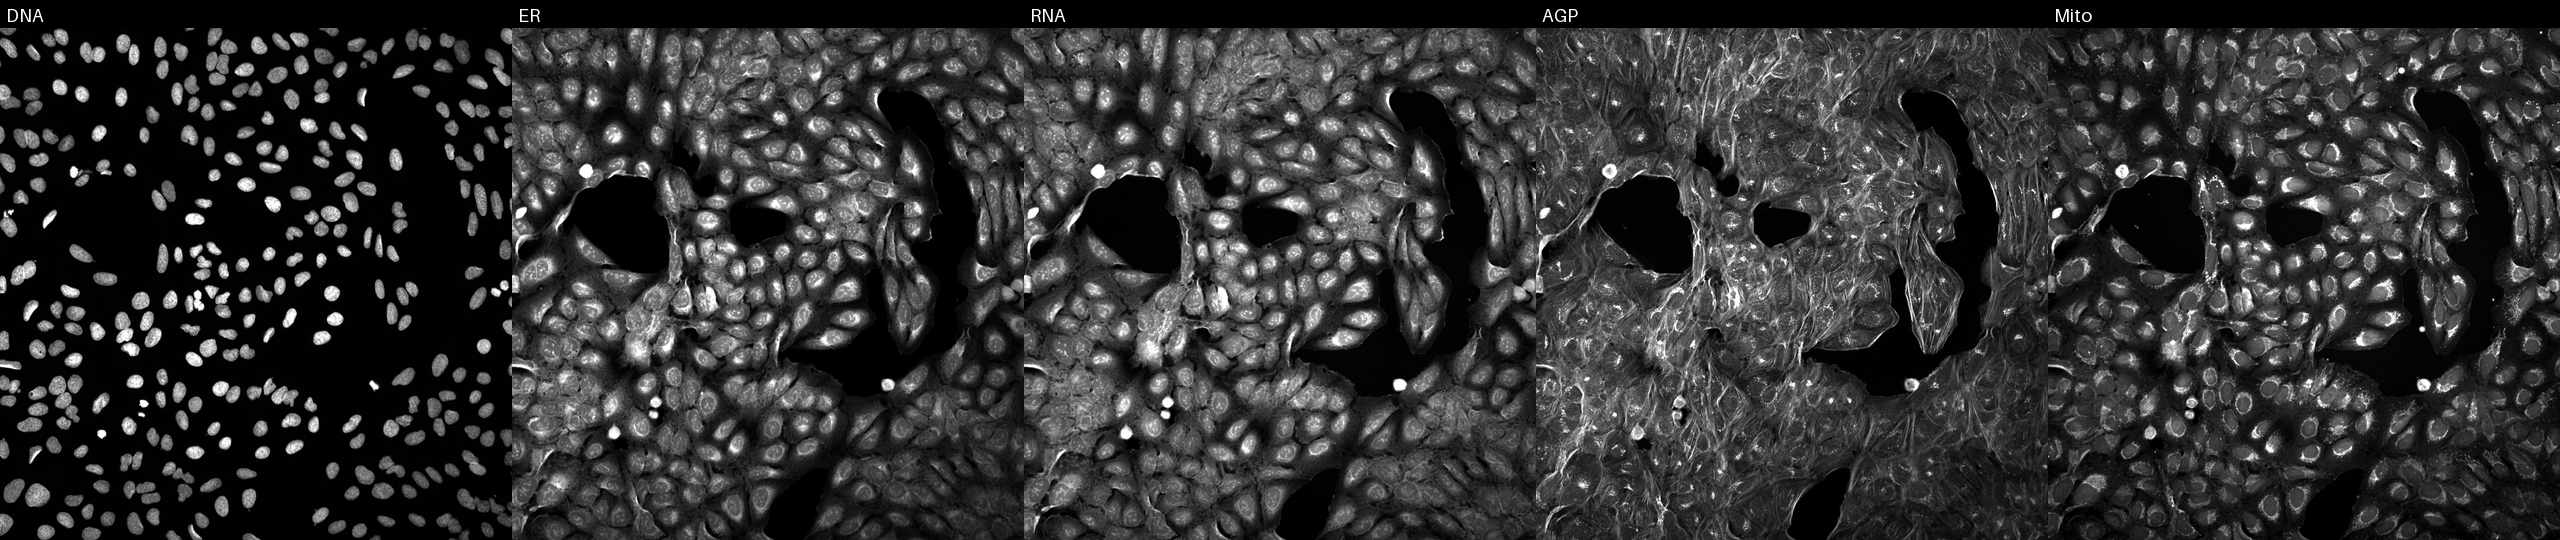
High-content fluorescence microscopy (Cell Painting). Cell line: U2OS. Perturbation: treated with a small-molecule compound (InChIKey ALOBUEHUHMBRLE-UHFFFAOYSA-N) [SMILES: CCCCCCCN(CC)CCCC(O)c1ccc(NS(C)(=O)=O)cc1] (JUMP id JCP2022_002206). Channels (left→right): DNA (nuclei); ER (endoplasmic reticulum); RNA (nucleoli and cytoplasmic RNA); AGP (actin cytoskeleton, Golgi, and plasma membrane); Mito (mitochondria). Source 5, plate ACPJUM051, well K20.